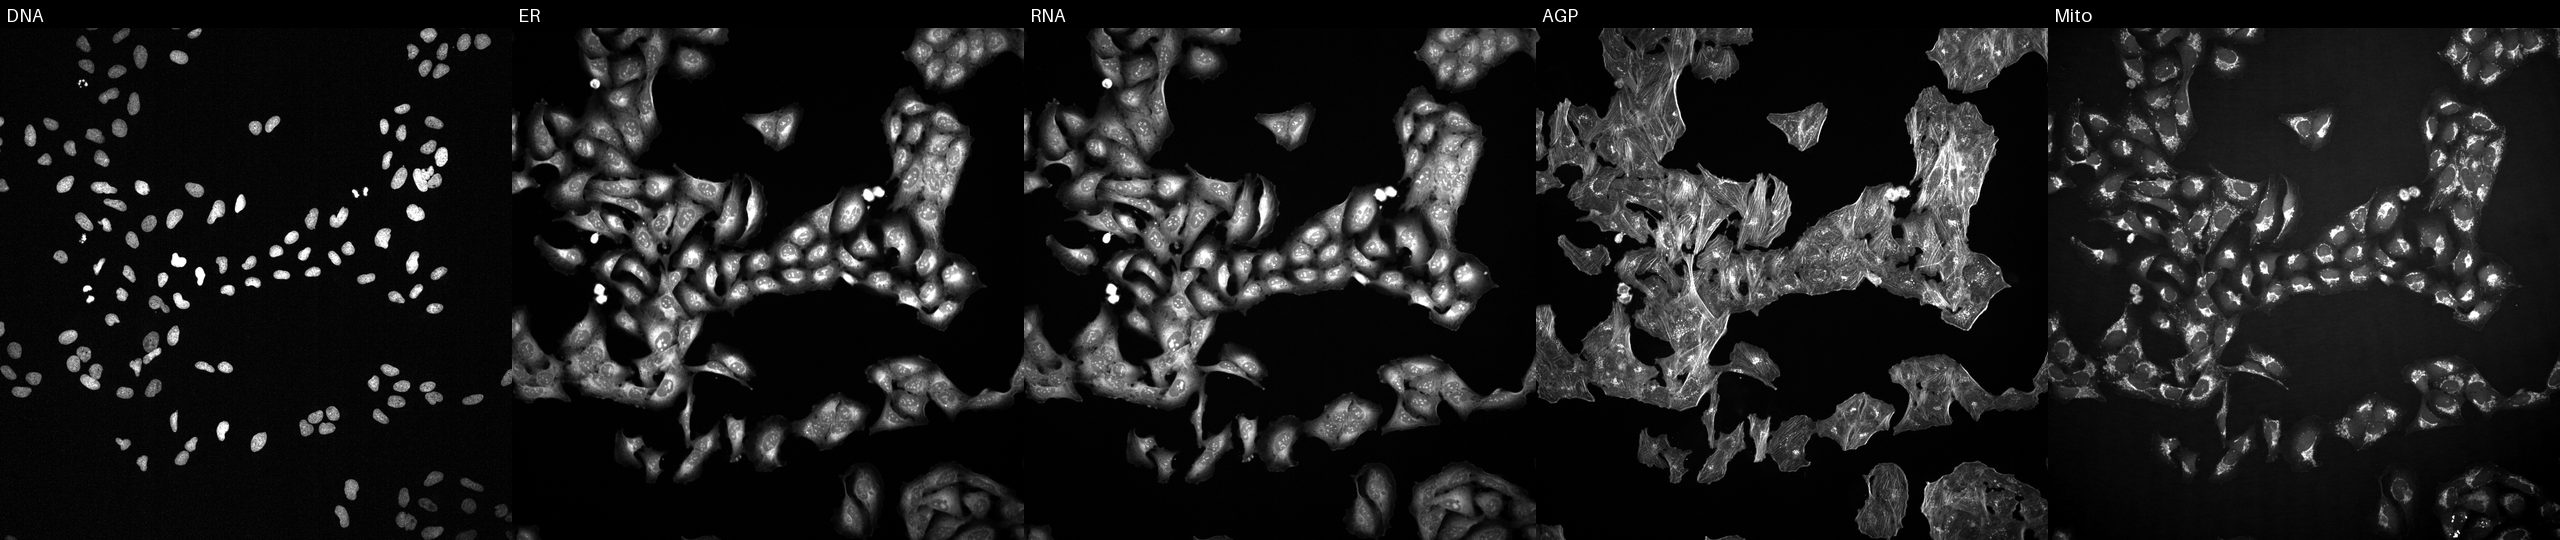
Five-channel Cell Painting image of U2OS cells exposed to the positive-control compound NVS-PAK1-1. The five panels, left to right, show Hoechst 33342, concanavalin A, SYTO 14, phalloidin and WGA, MitoTracker.